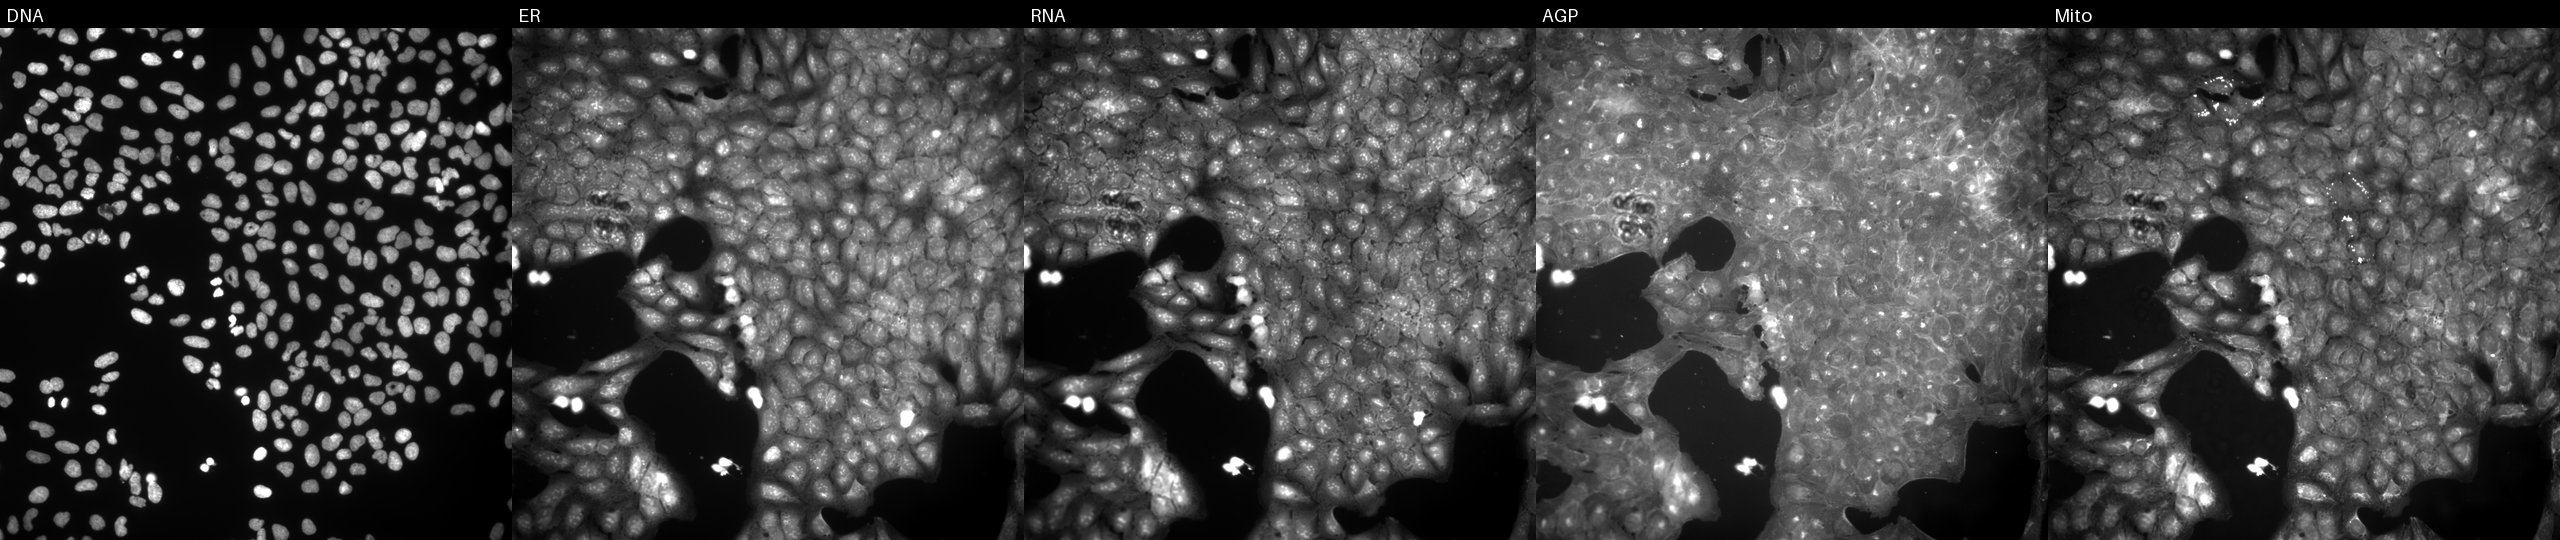
U2OS cells, Cell Painting assay, treated with DMSO vehicle only (negative control) (JUMP id JCP2022_033924). Channels (left→right): DNA, ER, RNA, AGP, and Mito. Each panel is percentile-stretched 16-bit fluorescence.